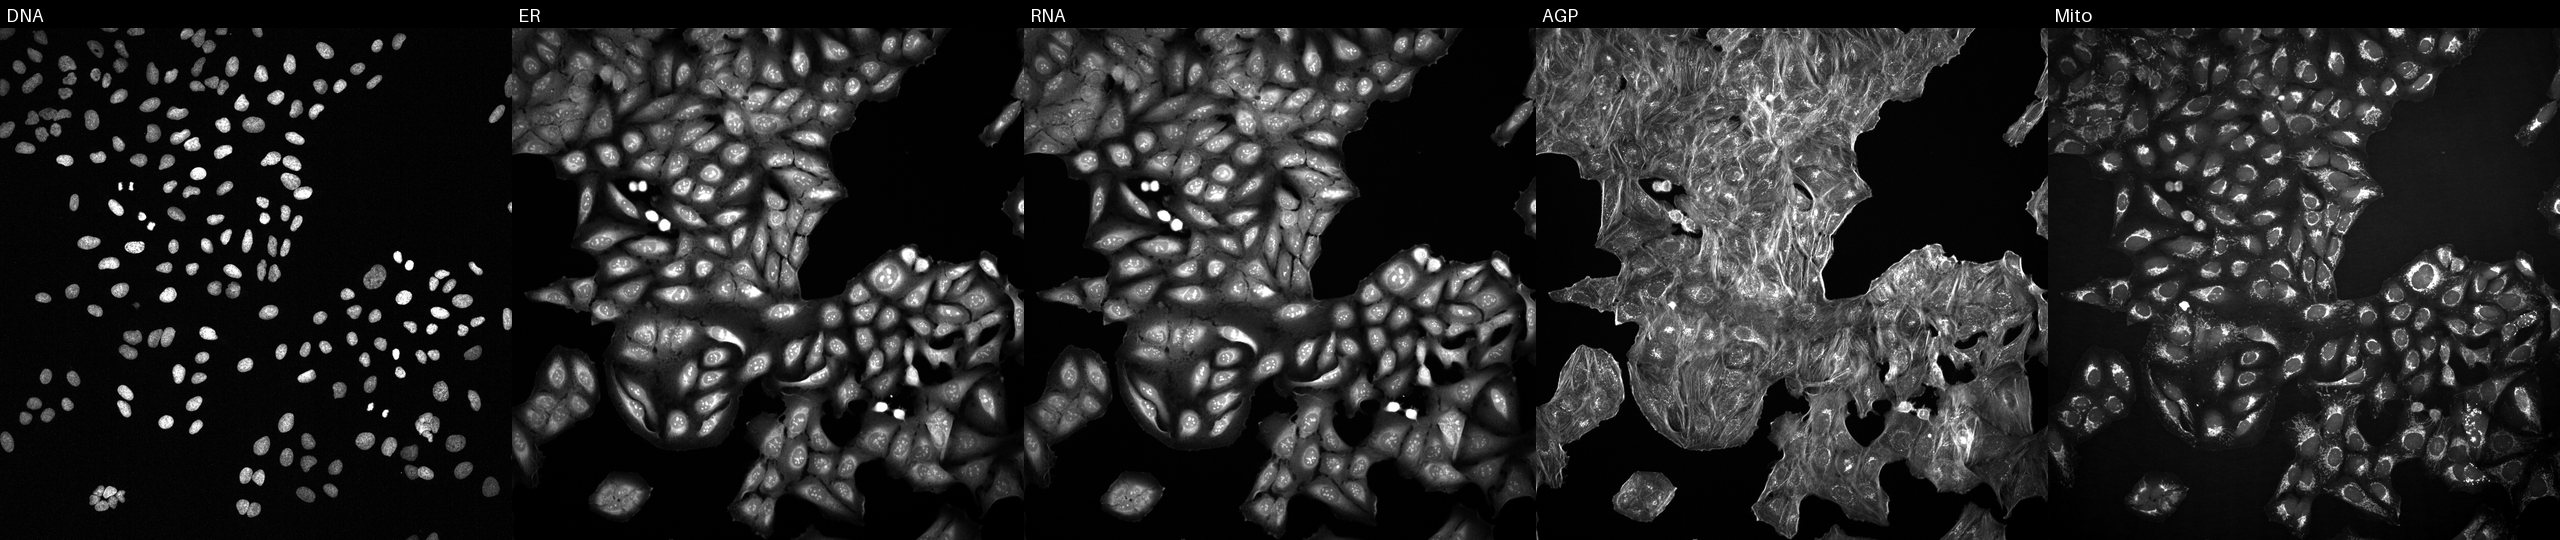
JUMP Cell Painting — COMPOUND plate. U2OS cells treated with a small-molecule compound (InChIKey OZXZUPNSASDKCR-UHFFFAOYSA-N). From left to right: Hoechst 33342, concanavalin A, SYTO 14, phalloidin and WGA, MitoTracker.